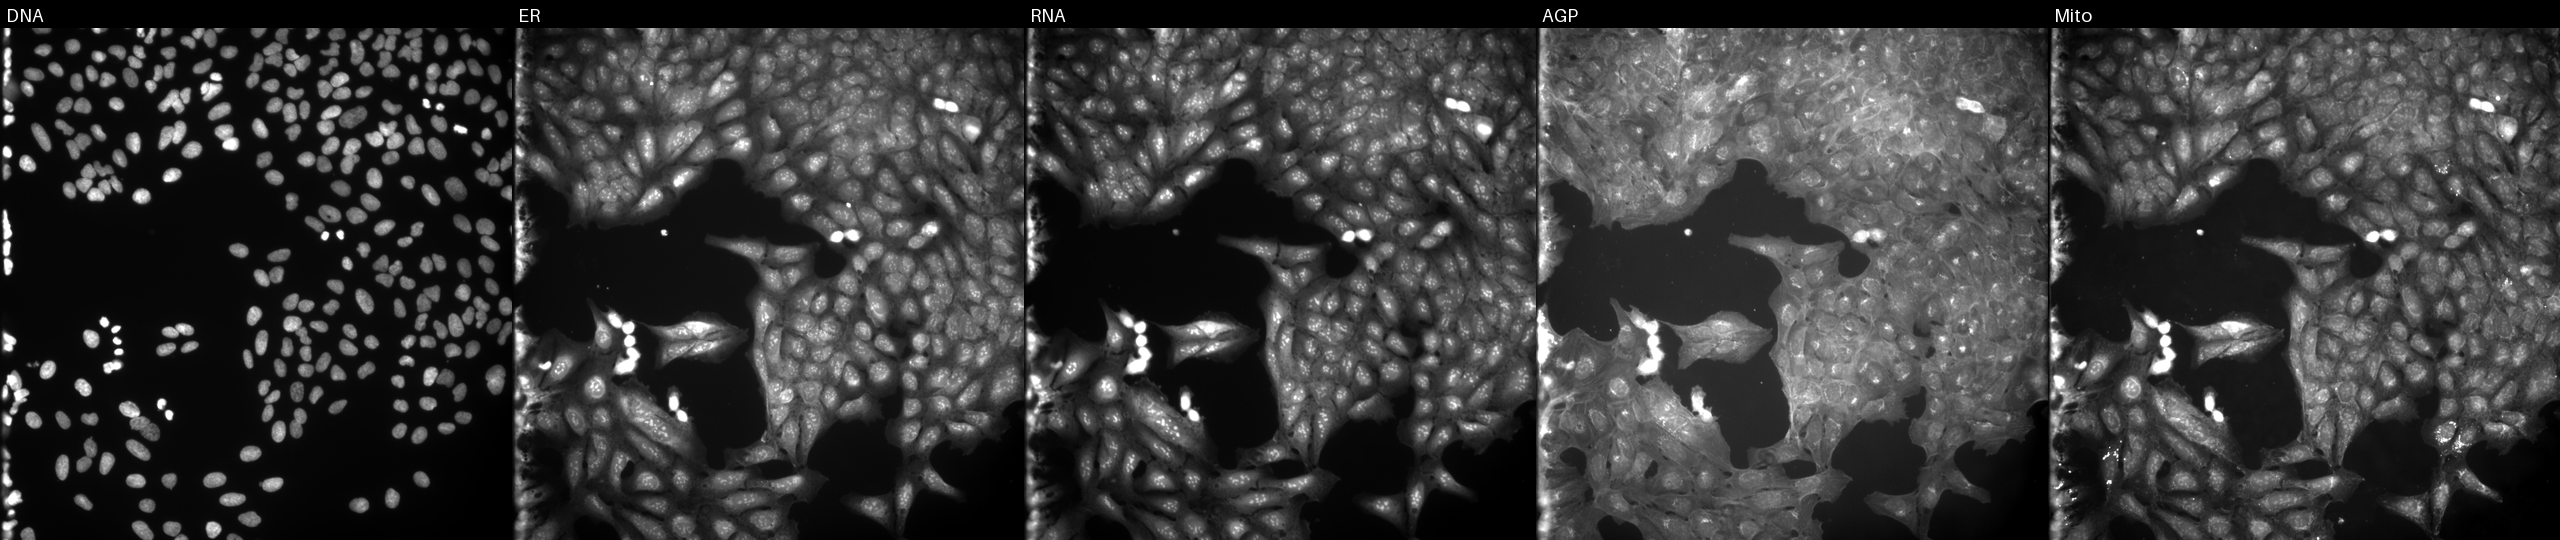
Five-channel Cell Painting image of U2OS cells treated with a small-molecule compound (InChIKey MJJIGHZSUZLPFX-UHFFFAOYSA-N). From left to right: DNA (nuclei); ER (endoplasmic reticulum); RNA (nucleoli and cytoplasmic RNA); AGP (actin cytoskeleton, Golgi, and plasma membrane); Mito (mitochondria).